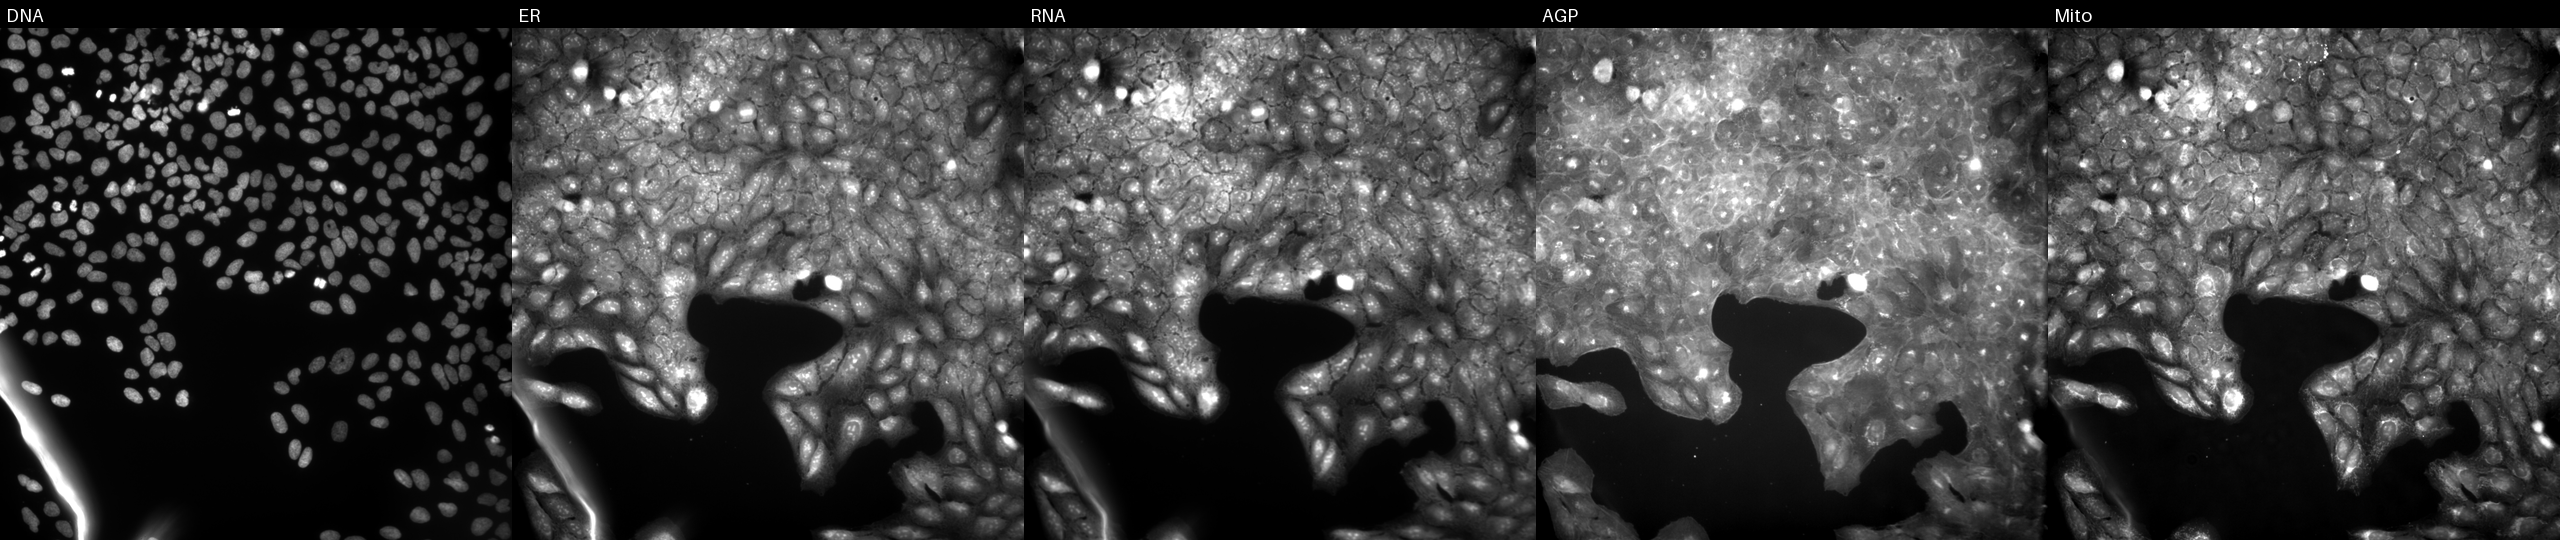
Panels show, left to right, Hoechst 33342, concanavalin A, SYTO 14, phalloidin and WGA, MitoTracker. U2OS osteosarcoma cells exposed to a small-molecule compound. Cell Painting assay, JUMP-CP dataset. Source 9, plate GR00003382, well N33.